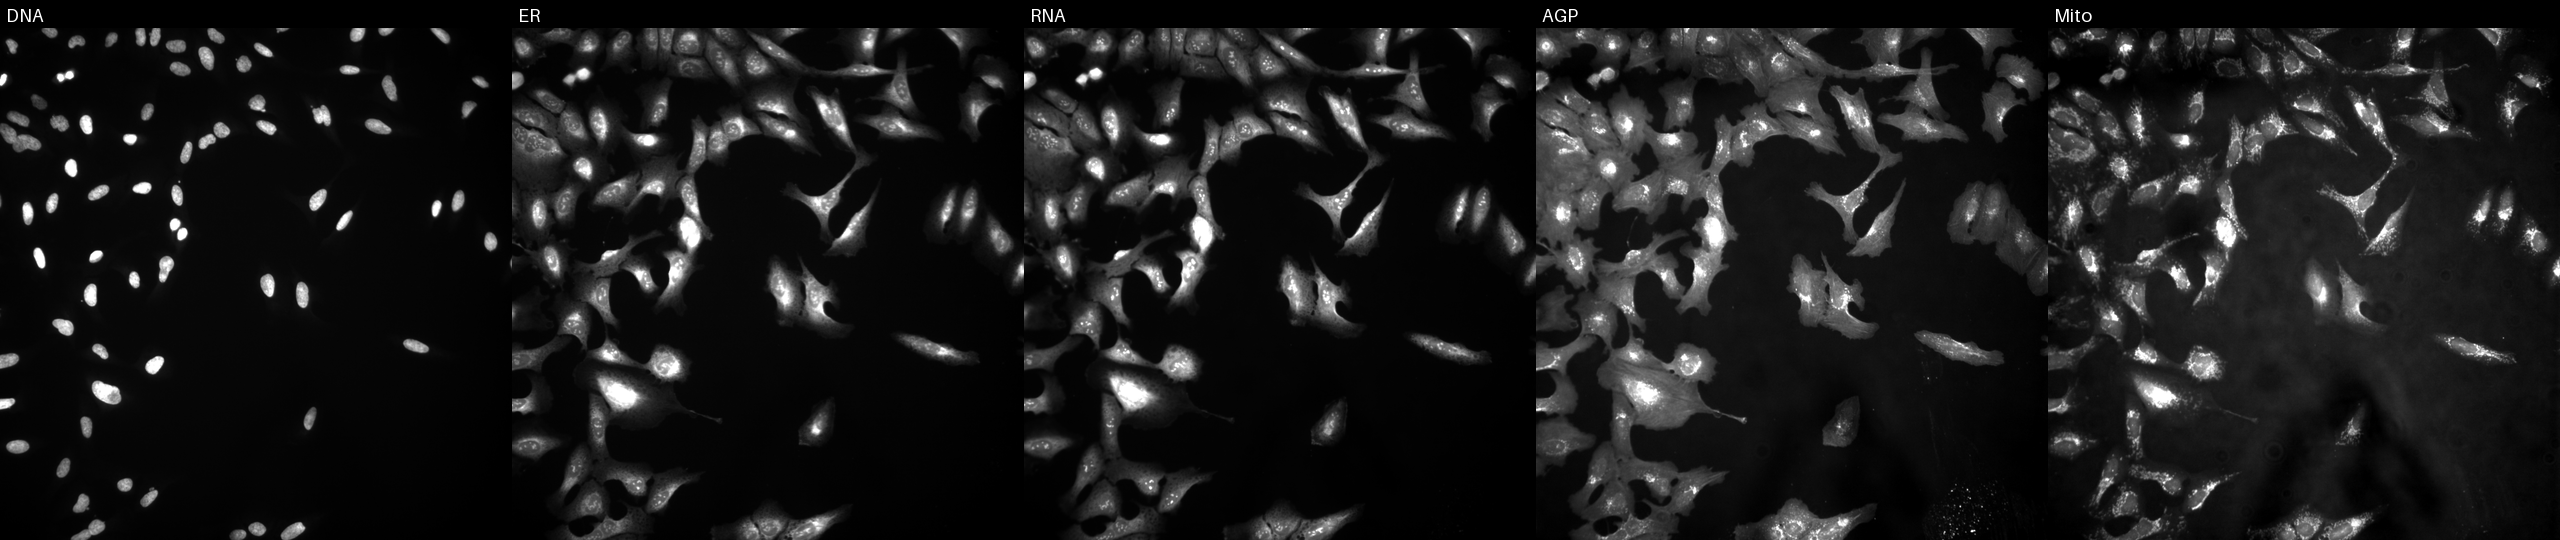
High-content fluorescence microscopy (Cell Painting). Cell line: U2OS. Perturbation: with MGME1 overexpressed (ORF). From left to right: DNA (nuclei); ER (endoplasmic reticulum); RNA (nucleoli and cytoplasmic RNA); AGP (actin cytoskeleton, Golgi, and plasma membrane); Mito (mitochondria). Source 4, plate BR00121543, well B23.